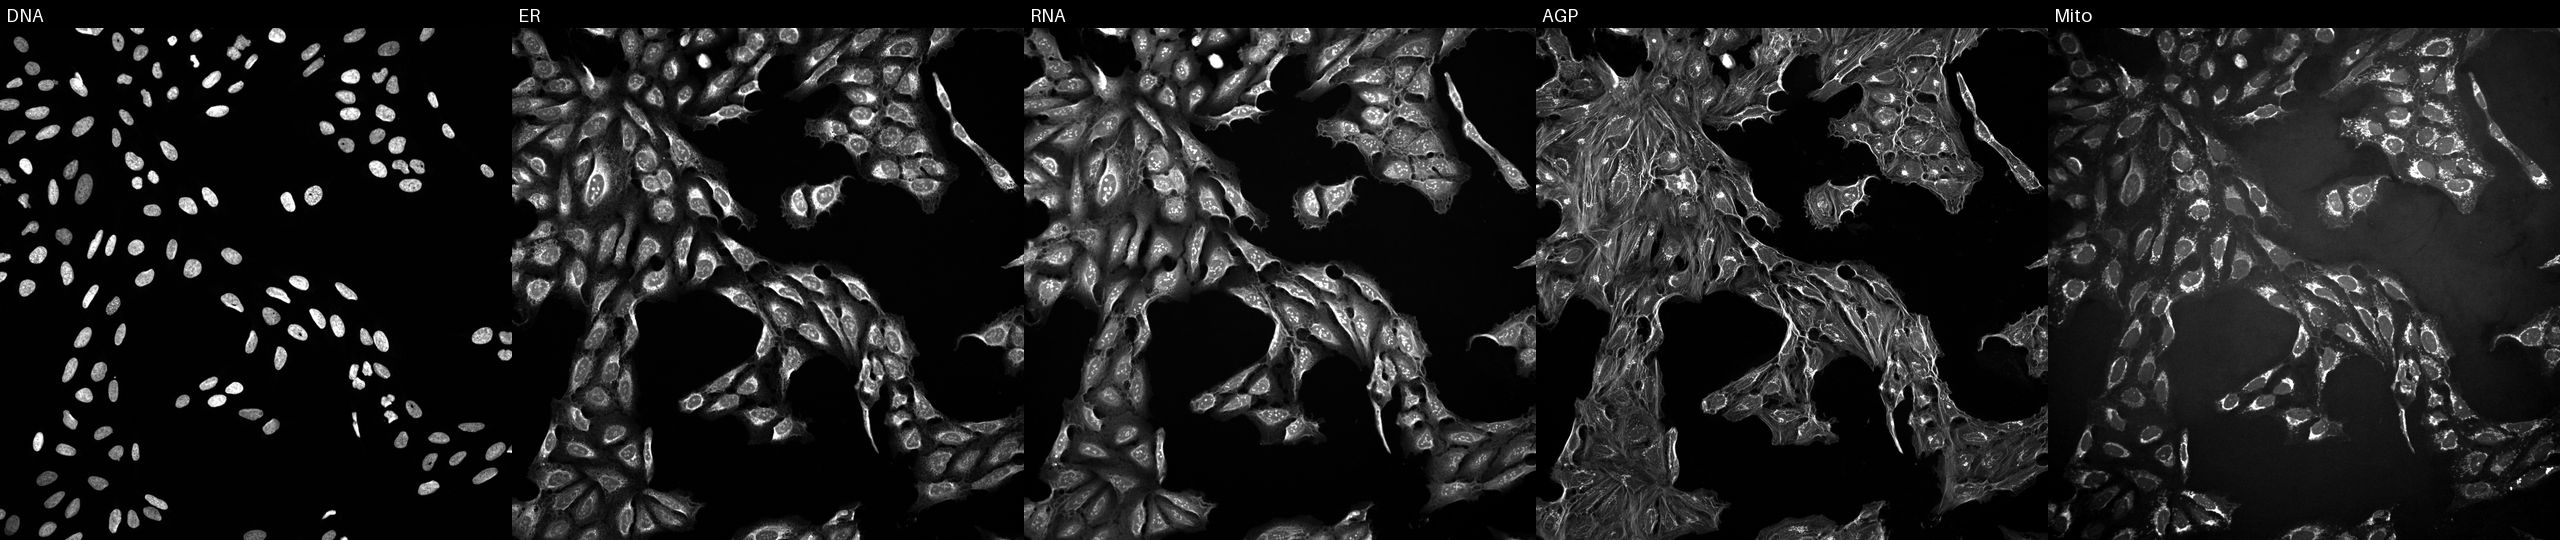
High-content fluorescence microscopy (Cell Painting). Cell line: U2OS. Perturbation: exposed to a small-molecule compound [SMILES: COC(=O)c1c(C)[nH]c(C(=O)C(C)Sc2nnnn2C)c1C] (JUMP id JCP2022_032659). From left to right: DNA, ER, RNA, AGP, and Mito. Source 10, plate Dest210531-152324, well M03.